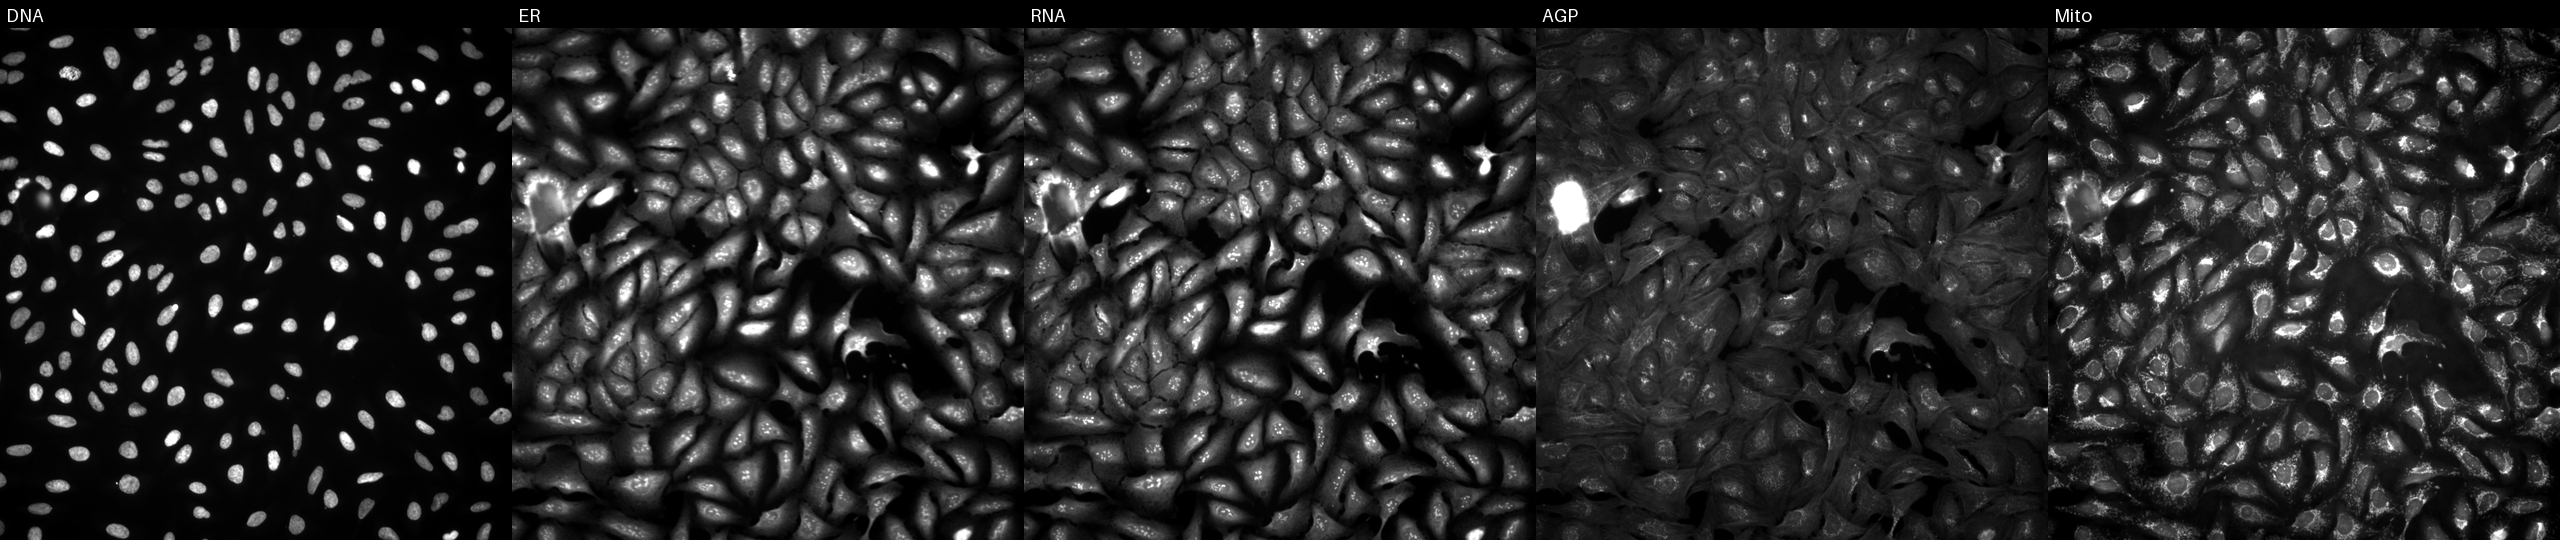
This image strip shows the five Cell Painting channels for a single field of U2OS cells transduced with an ORF construct for H2BS1 (JUMP id JCP2022_911218). Channels (left→right): DNA, ER, RNA, AGP, and Mito. Source 4, plate BR00124784, well J01.